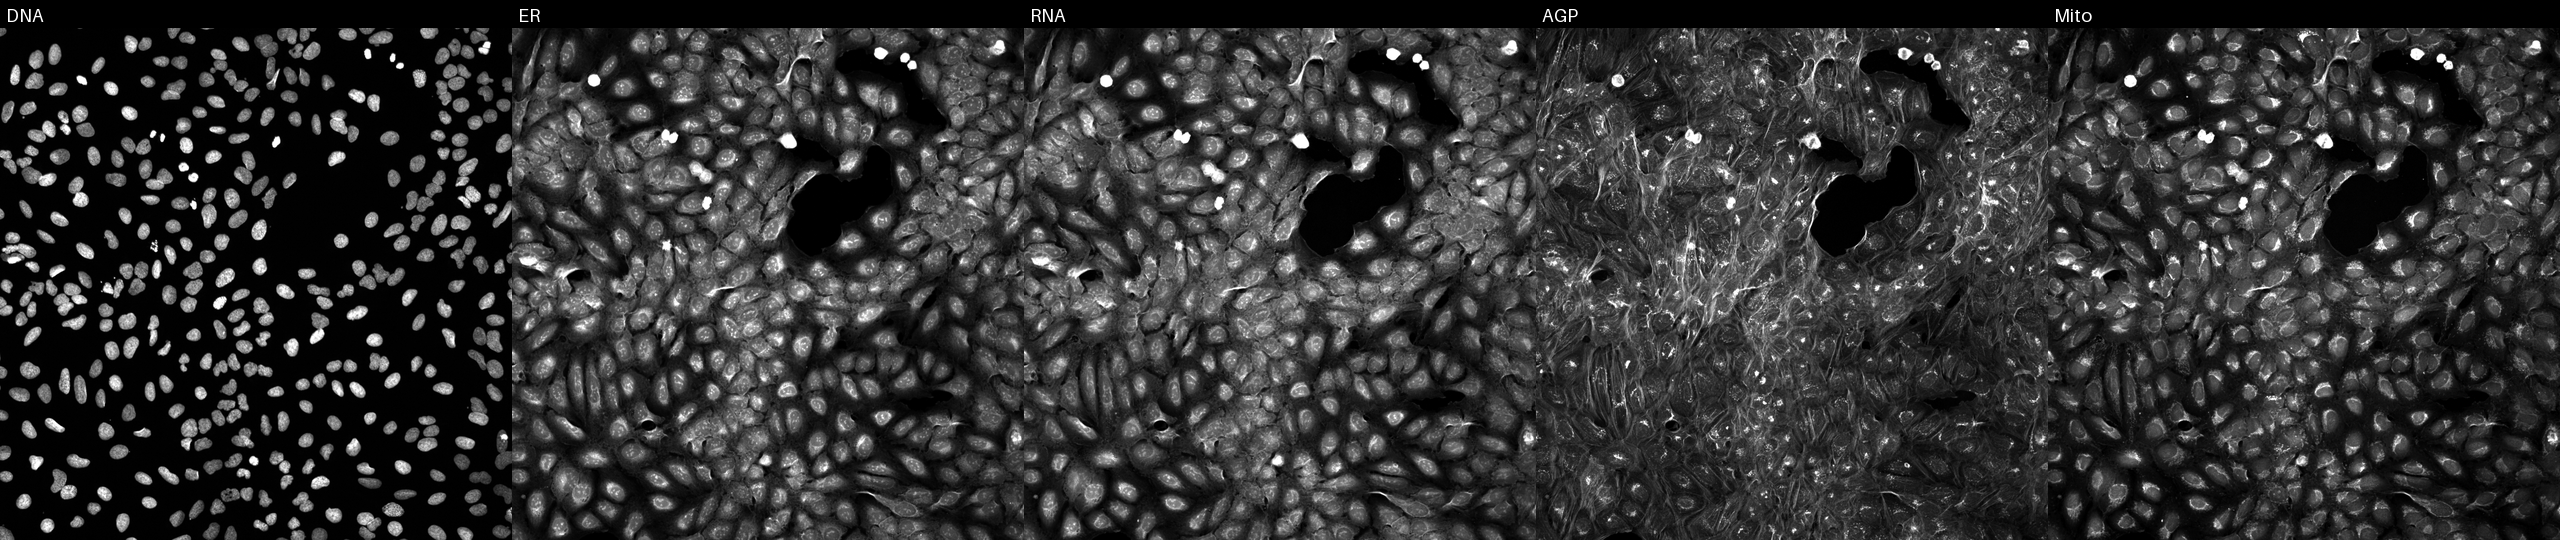
U2OS cells, Cell Painting assay, treated with a small-molecule compound (InChIKey BGUUDUCZFJLCEJ-UHFFFAOYSA-N) (JUMP id JCP2022_006263). Channels (left→right): DNA, ER, RNA, AGP, and Mito. Each panel is percentile-stretched 16-bit fluorescence.